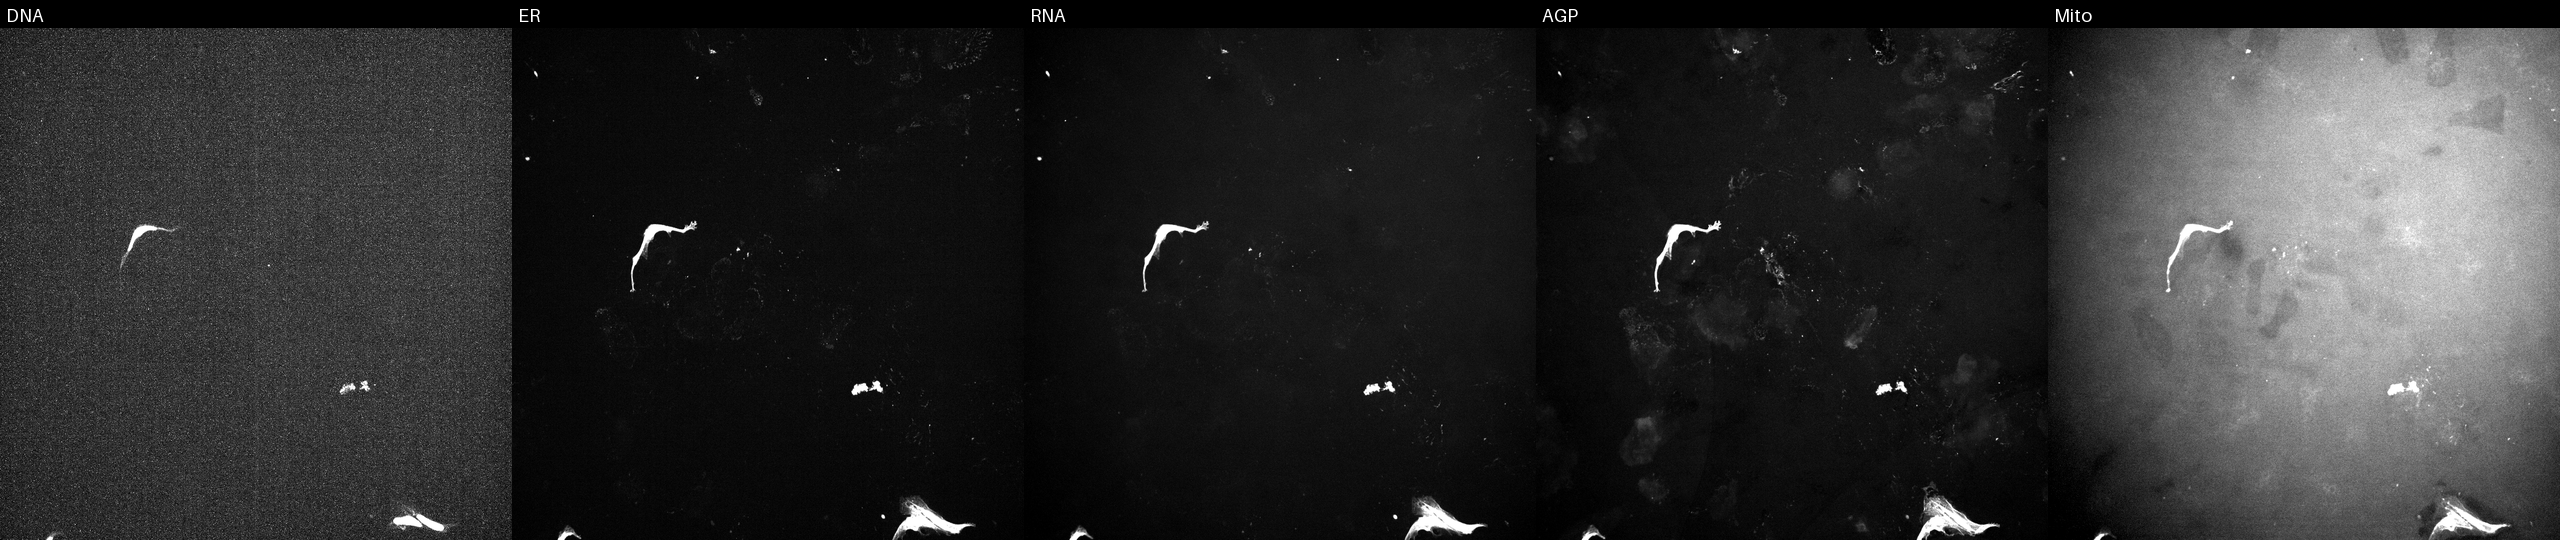
U2OS cells, Cell Painting assay, exposed to a small-molecule compound (JUMP id JCP2022_109043). The five panels, left to right, show DNA (nuclei); ER (endoplasmic reticulum); RNA (nucleoli and cytoplasmic RNA); AGP (actin cytoskeleton, Golgi, and plasma membrane); Mito (mitochondria). Each panel is percentile-stretched 16-bit fluorescence.